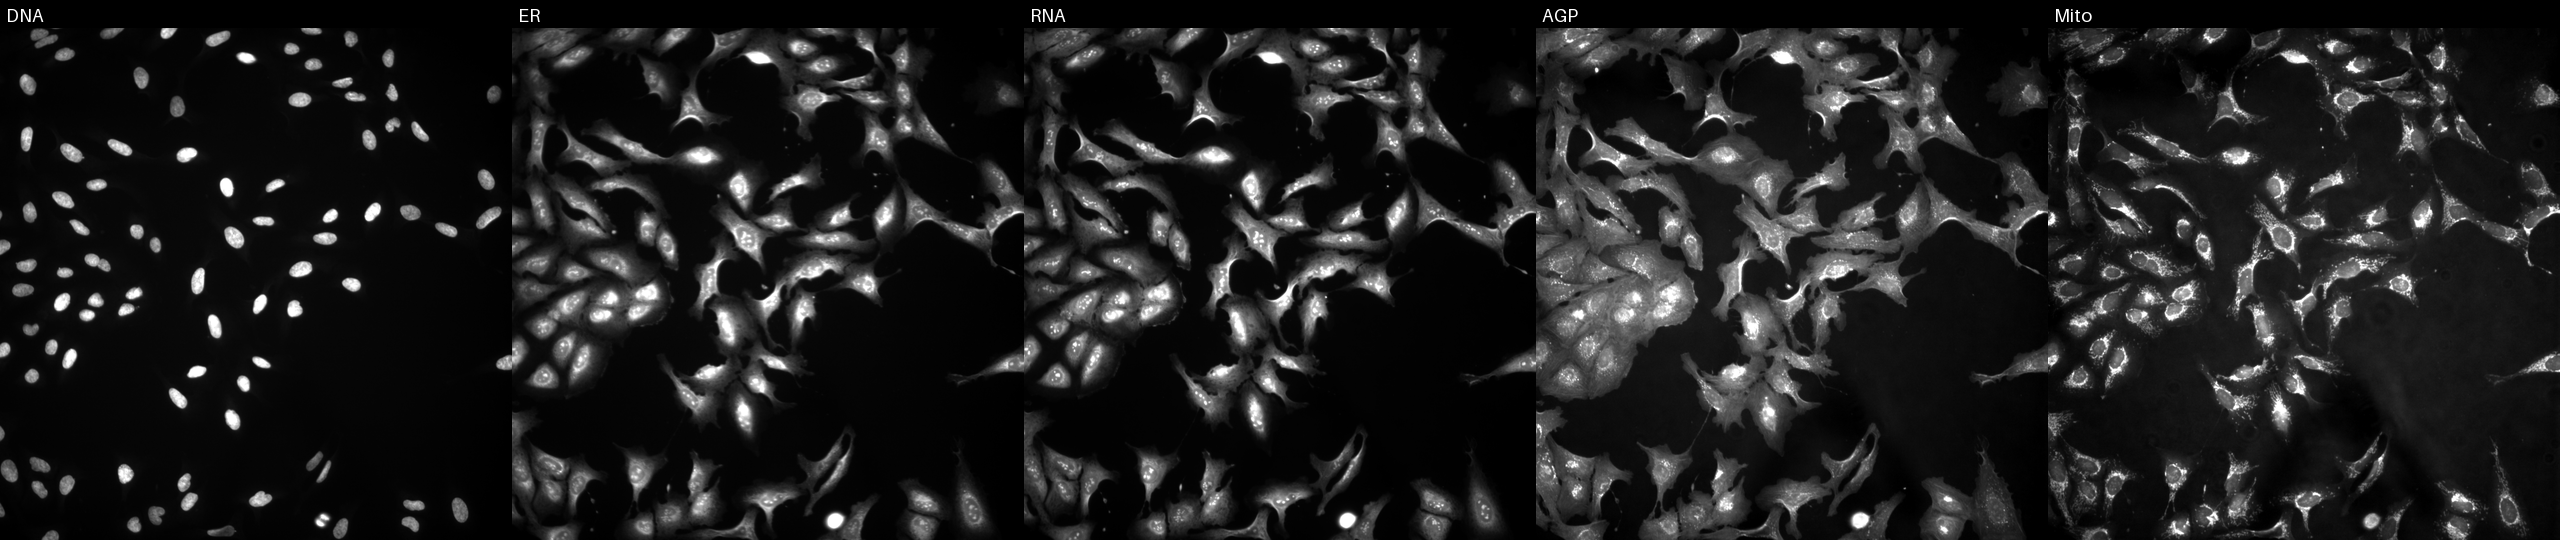
Five-channel Cell Painting image of U2OS cells transduced with an ORF construct for DLGAP5. Panels show, left to right, Hoechst 33342, concanavalin A, SYTO 14, phalloidin and WGA, MitoTracker.